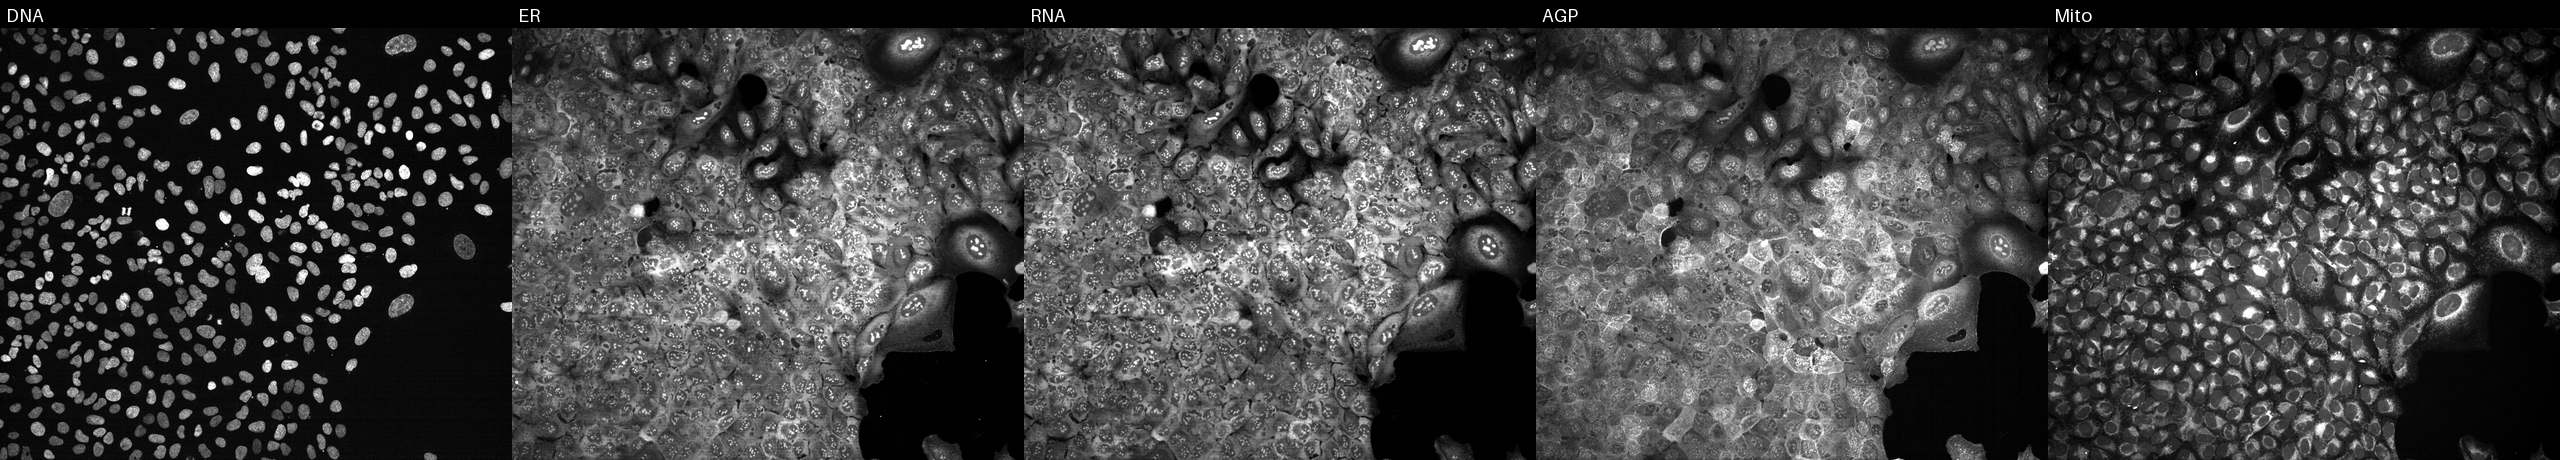
High-content fluorescence microscopy (Cell Painting). Cell line: U2OS. Perturbation: following CRISPR knockout of MBD4. Panels show, left to right, DNA (nuclei); ER (endoplasmic reticulum); RNA (nucleoli and cytoplasmic RNA); AGP (actin cytoskeleton, Golgi, and plasma membrane); Mito (mitochondria). Source 13, plate CP-CC9-R4-04, well P08.